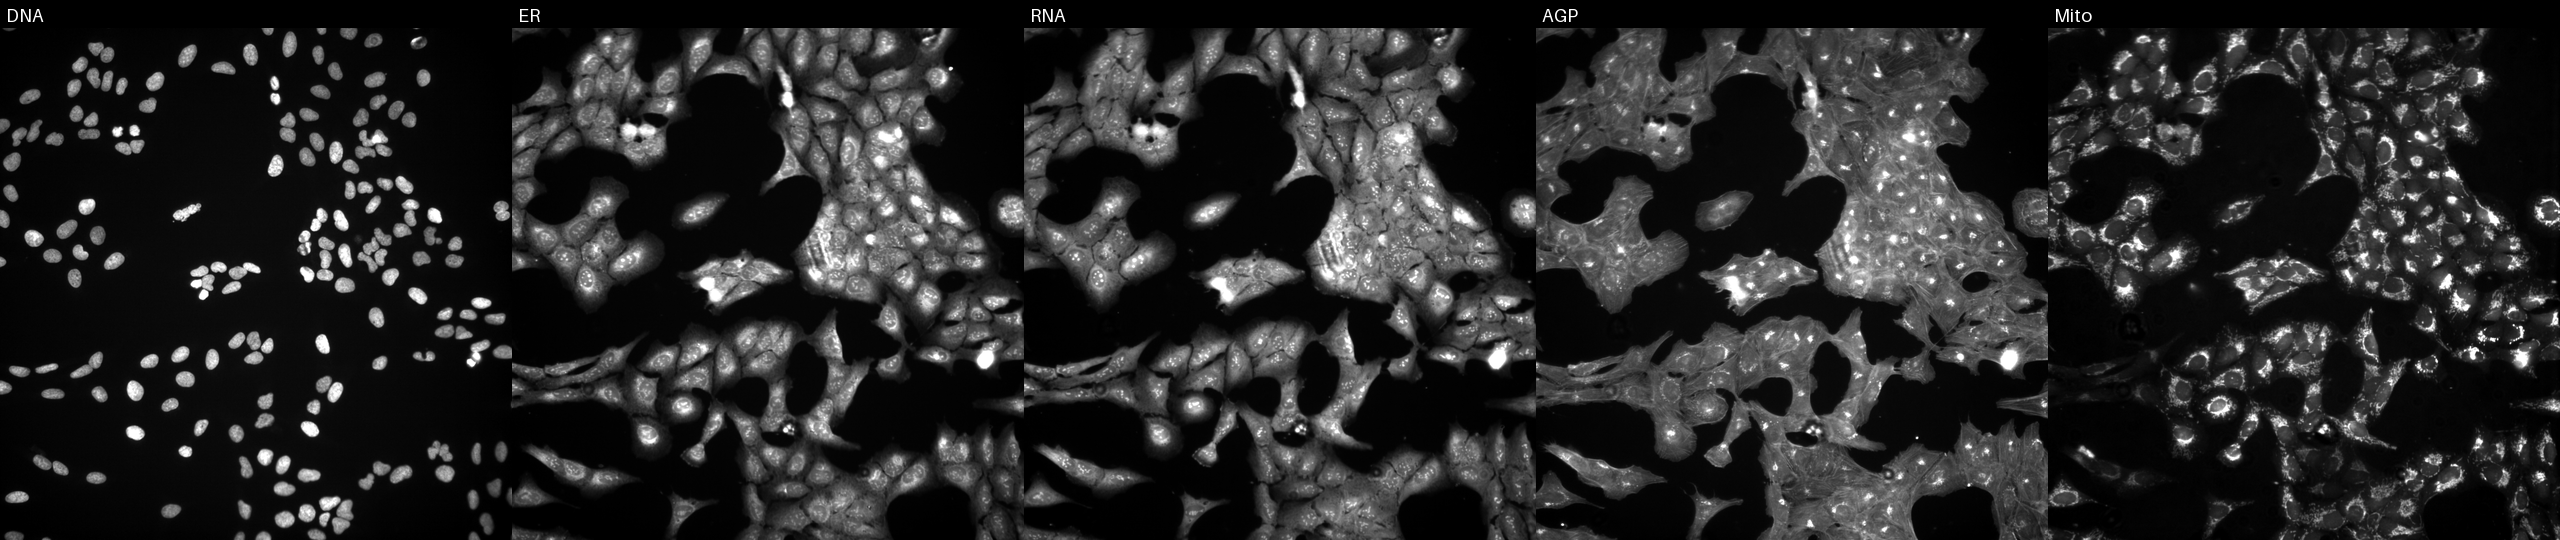
JUMP Cell Painting — COMPOUND plate. U2OS cells exposed to a small-molecule compound. Channels (left→right): DNA (nuclei); ER (endoplasmic reticulum); RNA (nucleoli and cytoplasmic RNA); AGP (actin cytoskeleton, Golgi, and plasma membrane); Mito (mitochondria). Source 3, plate BR5867a3, well E06.